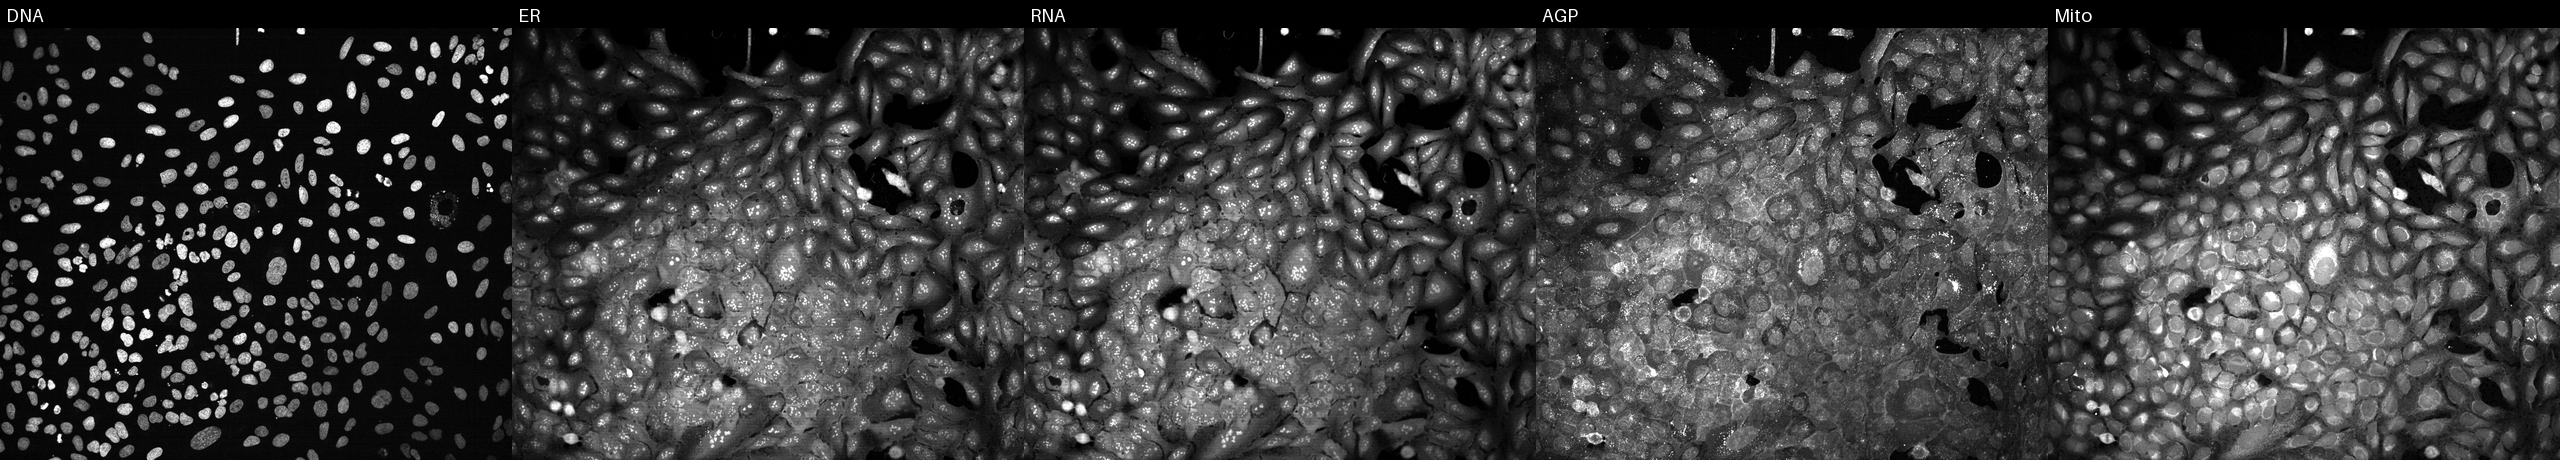
This image strip shows the five Cell Painting channels for a single field of U2OS cells CRISPR-edited to disrupt OSMR (JUMP id JCP2022_804816). Channels (left→right): DNA (nuclei); ER (endoplasmic reticulum); RNA (nucleoli and cytoplasmic RNA); AGP (actin cytoskeleton, Golgi, and plasma membrane); Mito (mitochondria). Source 13, plate CP-CC9-R1-02, well N20.